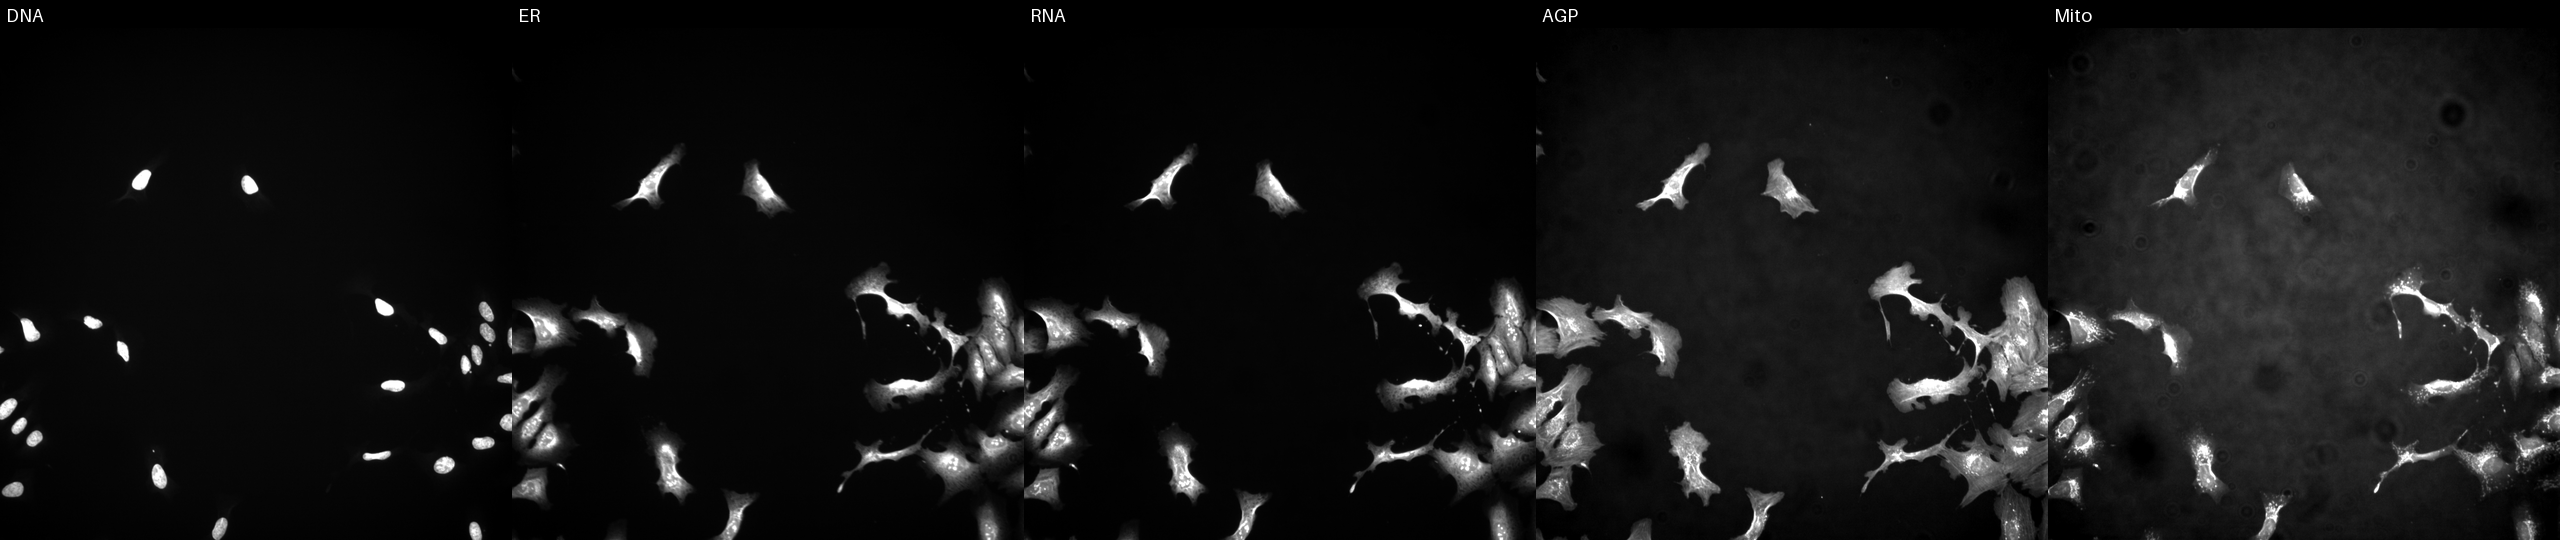
U2OS cells, Cell Painting assay, with TNNI2 overexpressed (ORF) (JUMP id JCP2022_906626). Channels (left→right): Hoechst 33342, concanavalin A, SYTO 14, phalloidin and WGA, MitoTracker. Each panel is percentile-stretched 16-bit fluorescence. Source 4, plate BR00124784, well N06.